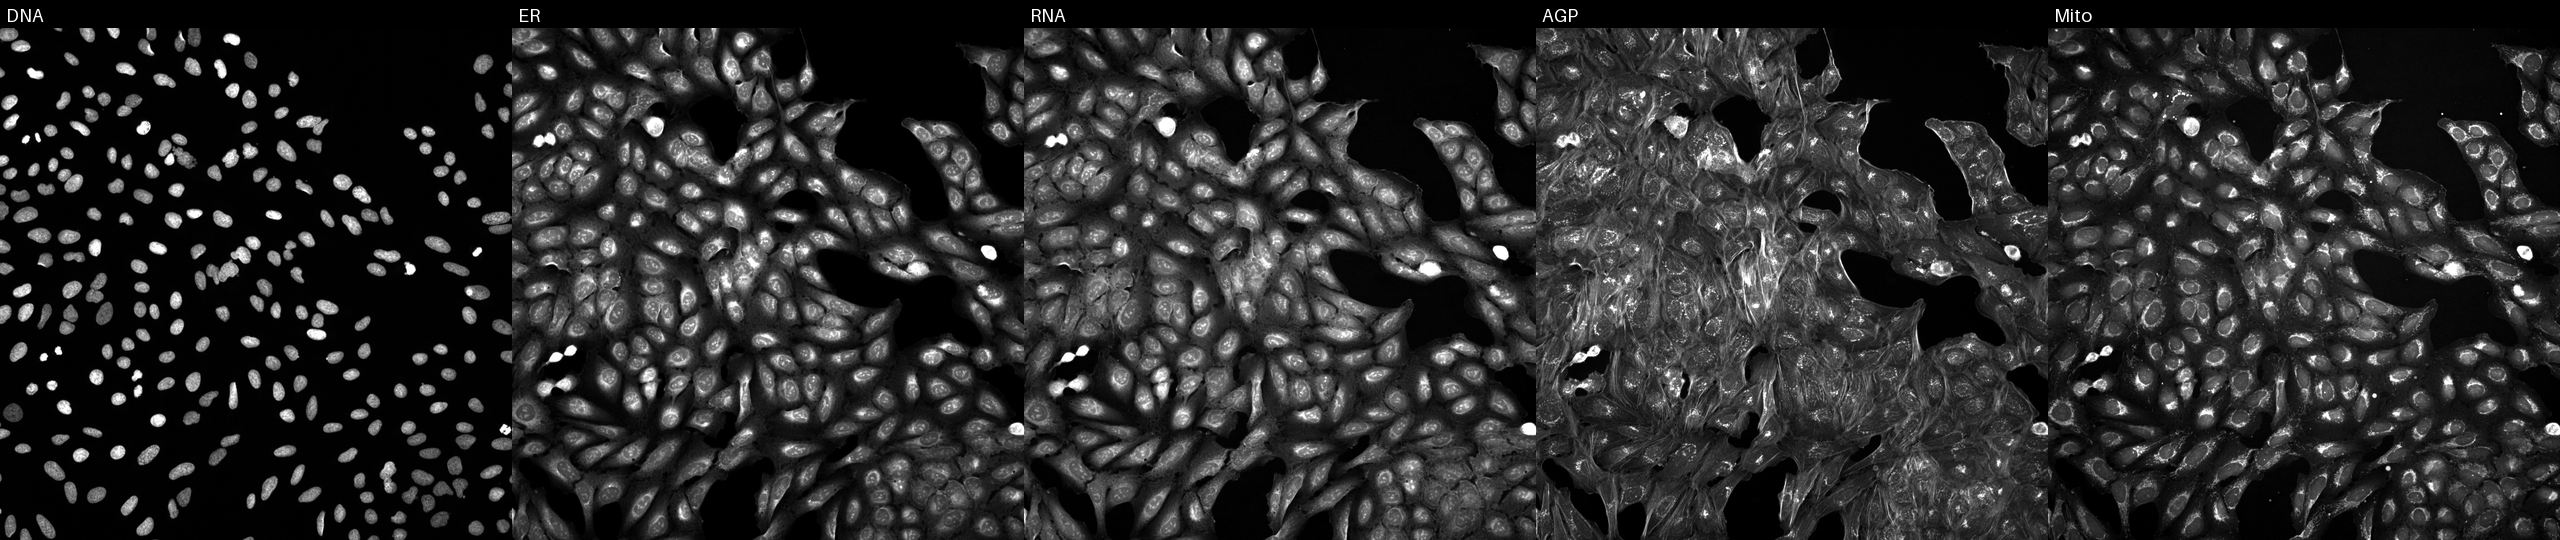
Five-channel Cell Painting image of U2OS cells perturbed with a small-molecule compound (InChIKey NZHGWWWHIYHZNX-UHFFFAOYSA-N) (JUMP id JCP2022_062326). Panels show, left to right, Hoechst 33342, concanavalin A, SYTO 14, phalloidin and WGA, MitoTracker. Source 5, plate ACPJUM051, well B16.